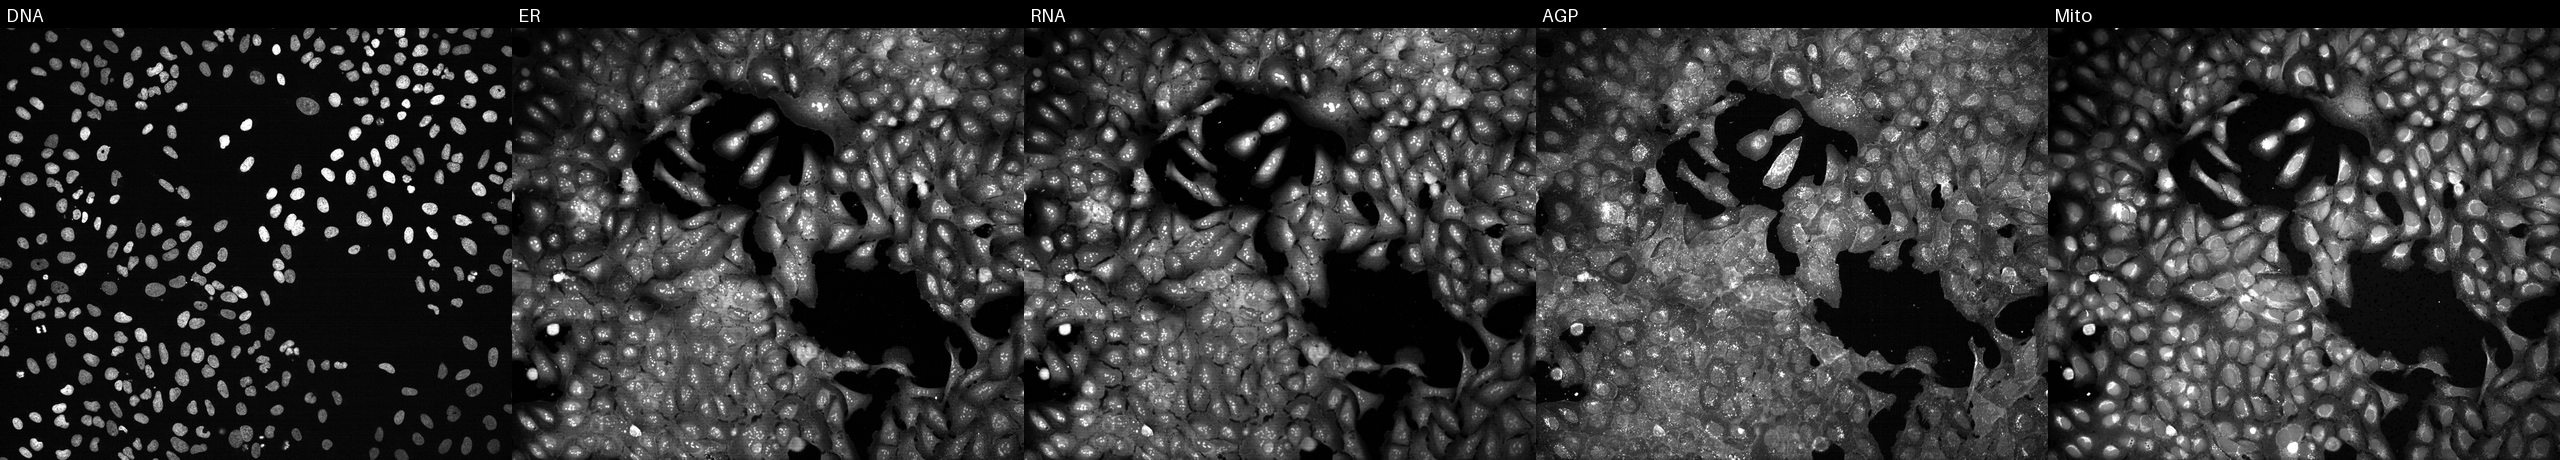
U2OS cells, Cell Painting assay, following CRISPR knockout of PDZK1 (JUMP id JCP2022_805035). Panels show, left to right, DNA (nuclei); ER (endoplasmic reticulum); RNA (nucleoli and cytoplasmic RNA); AGP (actin cytoskeleton, Golgi, and plasma membrane); Mito (mitochondria). Each panel is percentile-stretched 16-bit fluorescence.